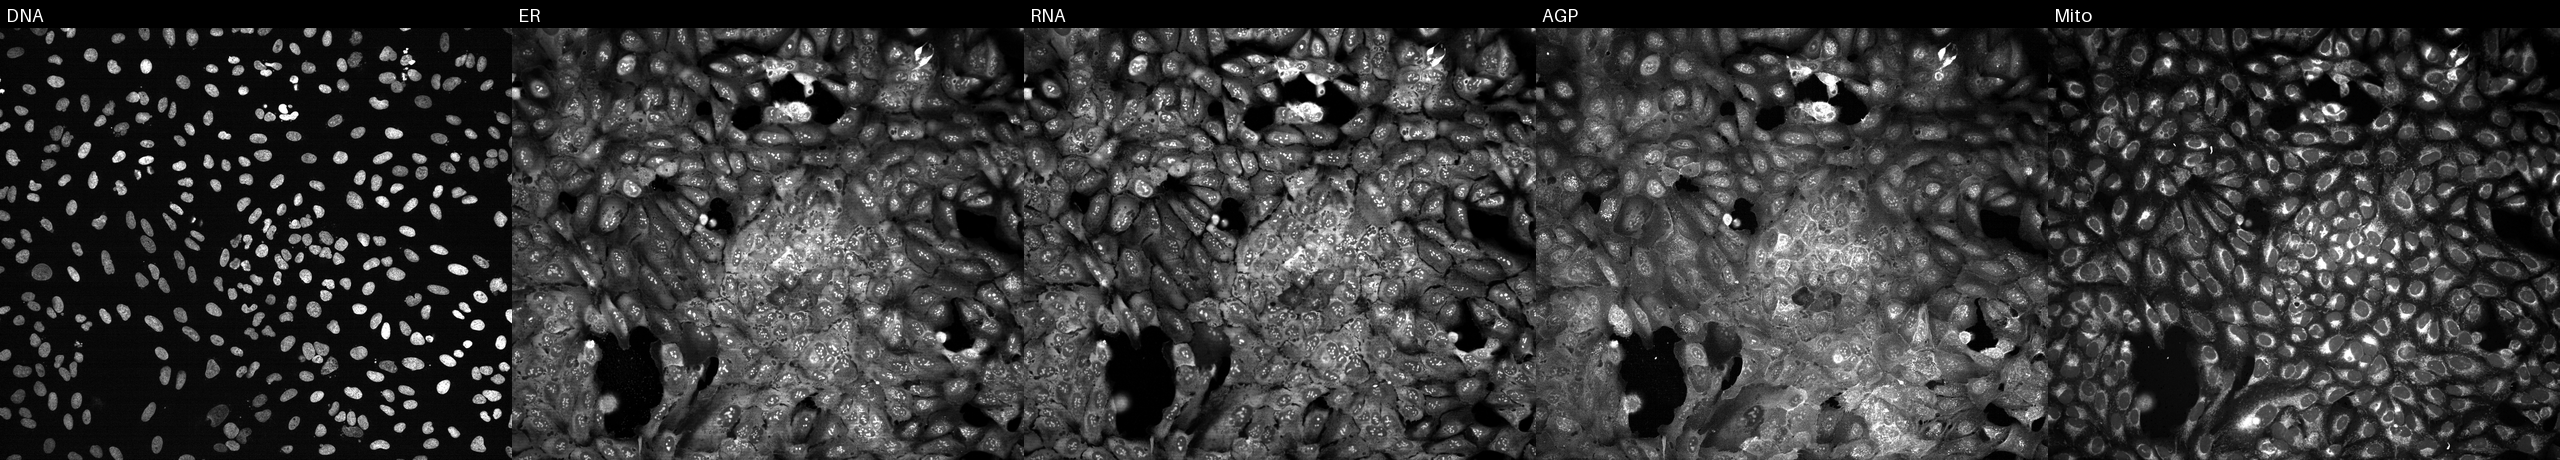
Five-channel Cell Painting image of U2OS cells following CRISPR knockout of DDX60. Channels (left→right): Hoechst 33342, concanavalin A, SYTO 14, phalloidin and WGA, MitoTracker. Source 13, plate CP-CC9-R4-04, well O04.